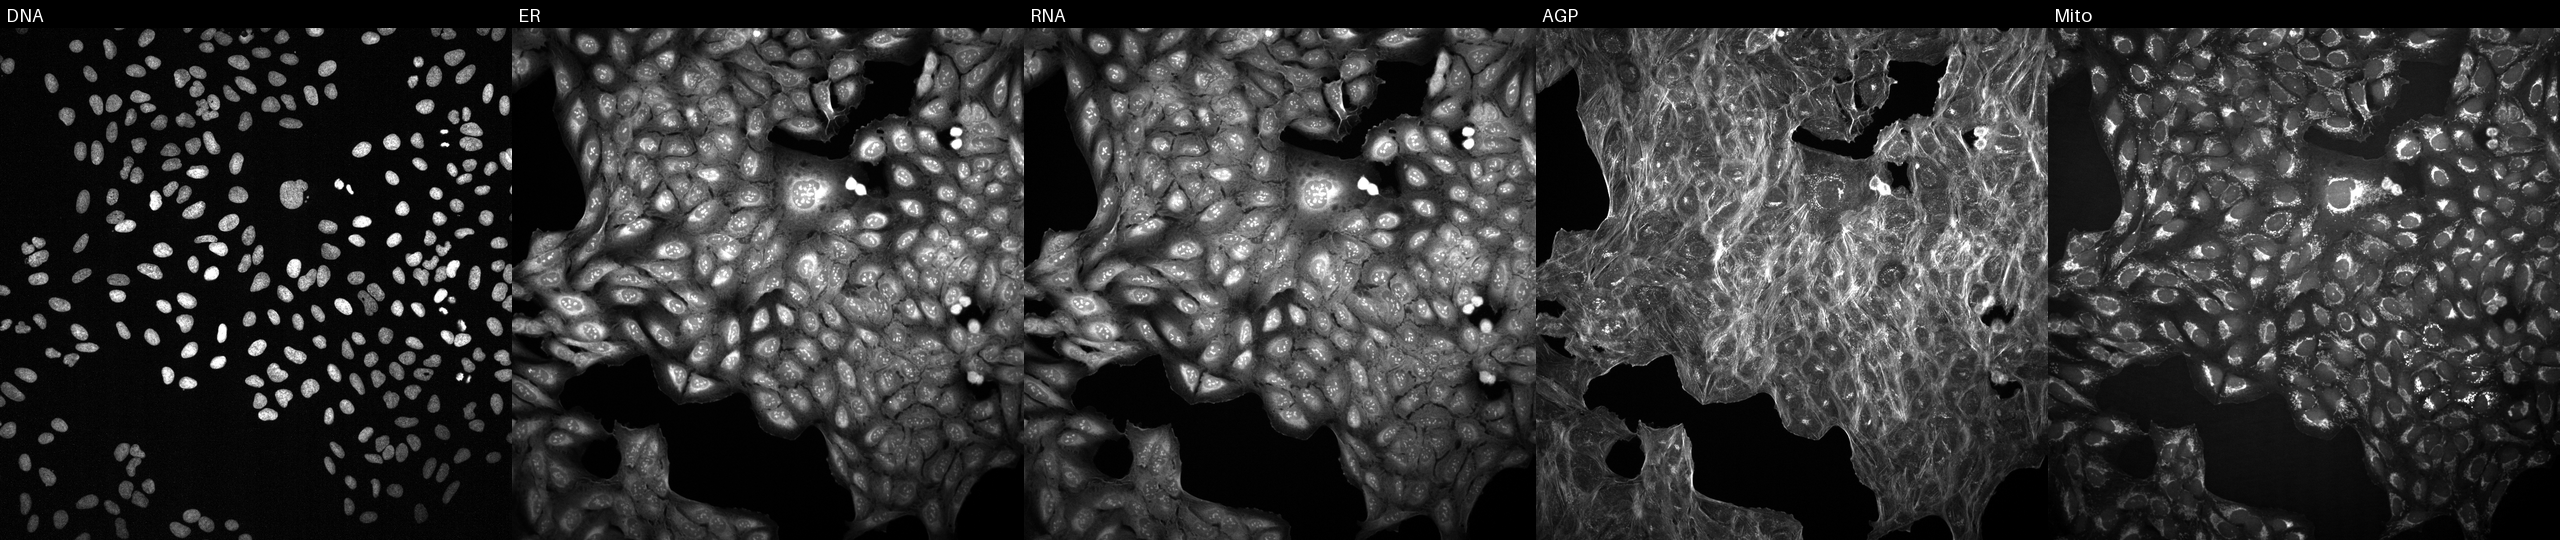
Five-channel Cell Painting image of U2OS cells perturbed with a small-molecule compound (InChIKey NLSSUSRERAMBTA-UHFFFAOYSA-N). Channels (left→right): Hoechst 33342, concanavalin A, SYTO 14, phalloidin and WGA, MitoTracker. Source 2, plate 1053600674, well O19.